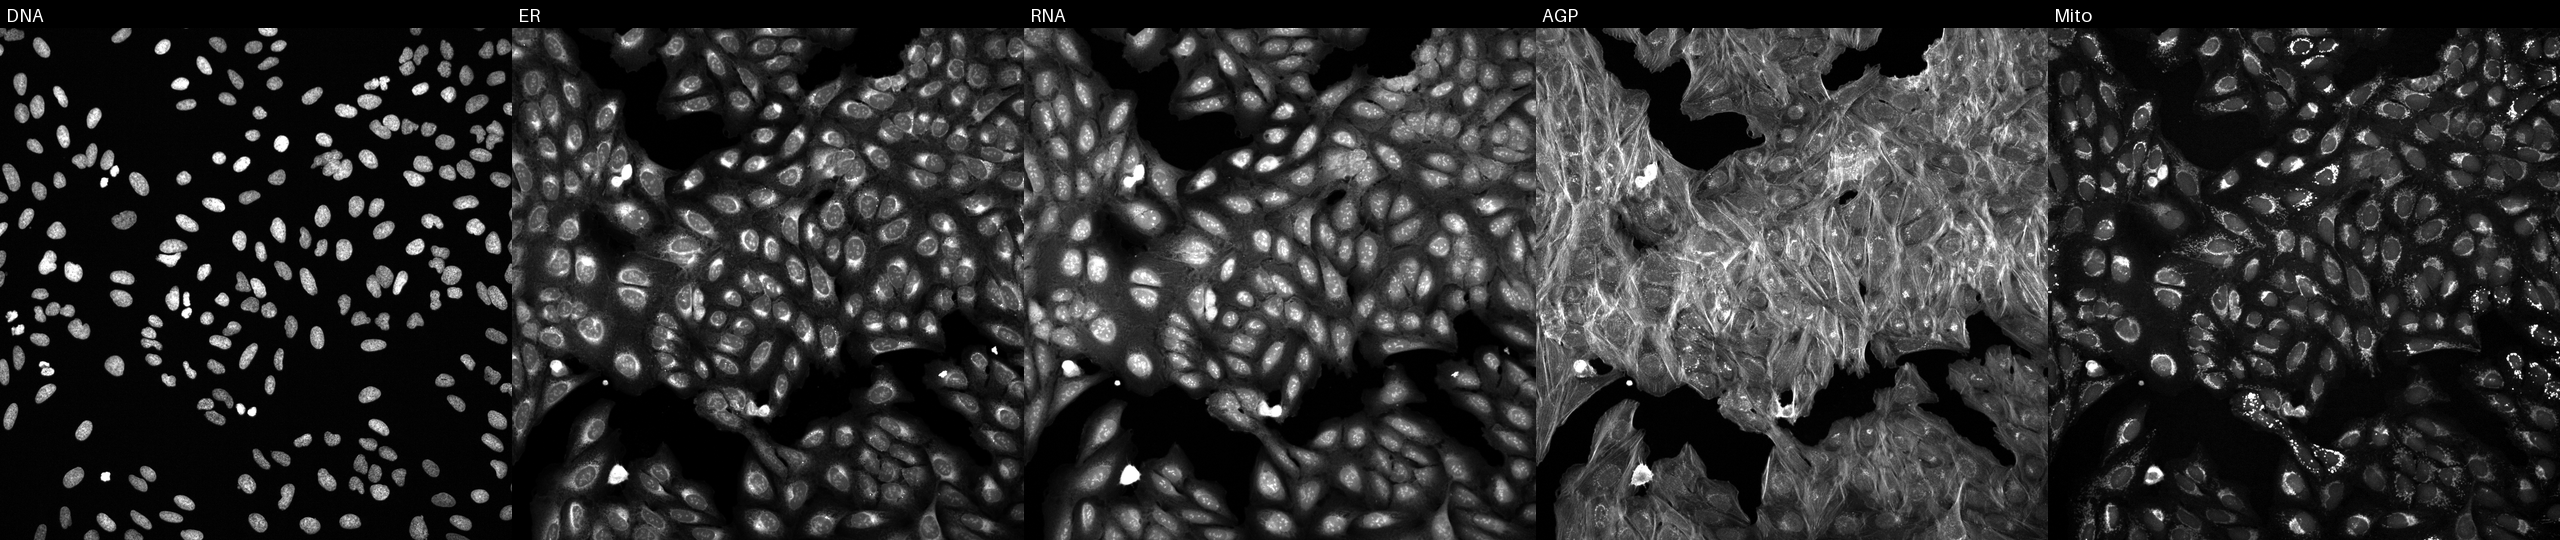
From left to right: DNA, ER, RNA, AGP, and Mito. U2OS osteosarcoma cells exposed to a small-molecule compound (InChIKey BNBOKVPPFAFMSX-UHFFFAOYSA-N) (JUMP id JCP2022_007387). Cell Painting assay, JUMP-CP dataset. Source 6, plate 110000293083, well D14.